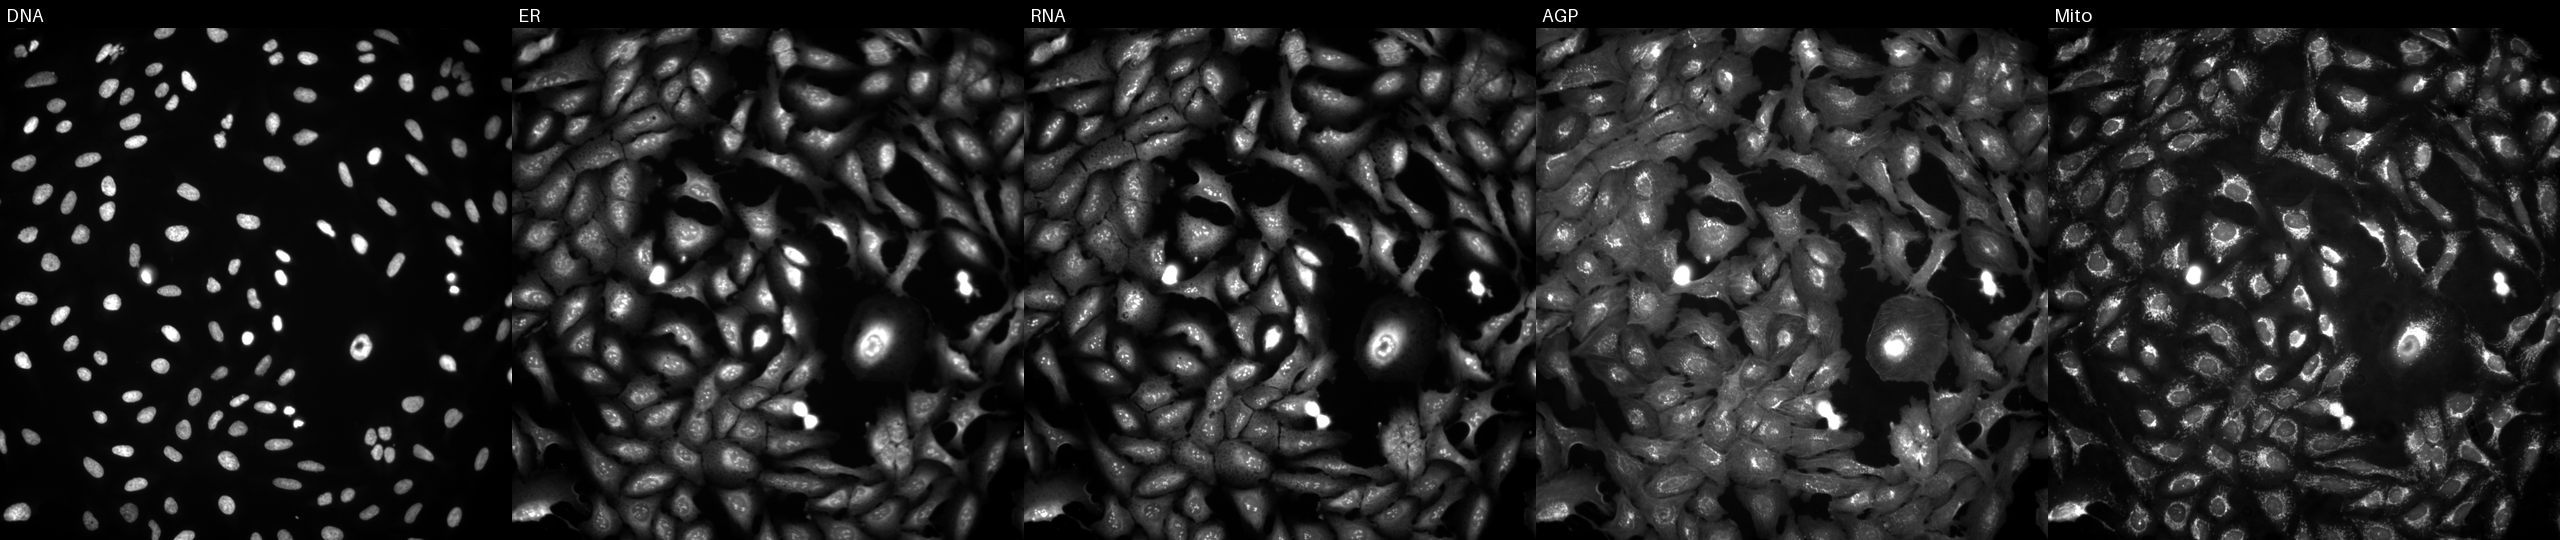
This image strip shows the five Cell Painting channels for a single field of U2OS cells overexpressing CMBL via ORF transduction. The five panels, left to right, show DNA, ER, RNA, AGP, and Mito.